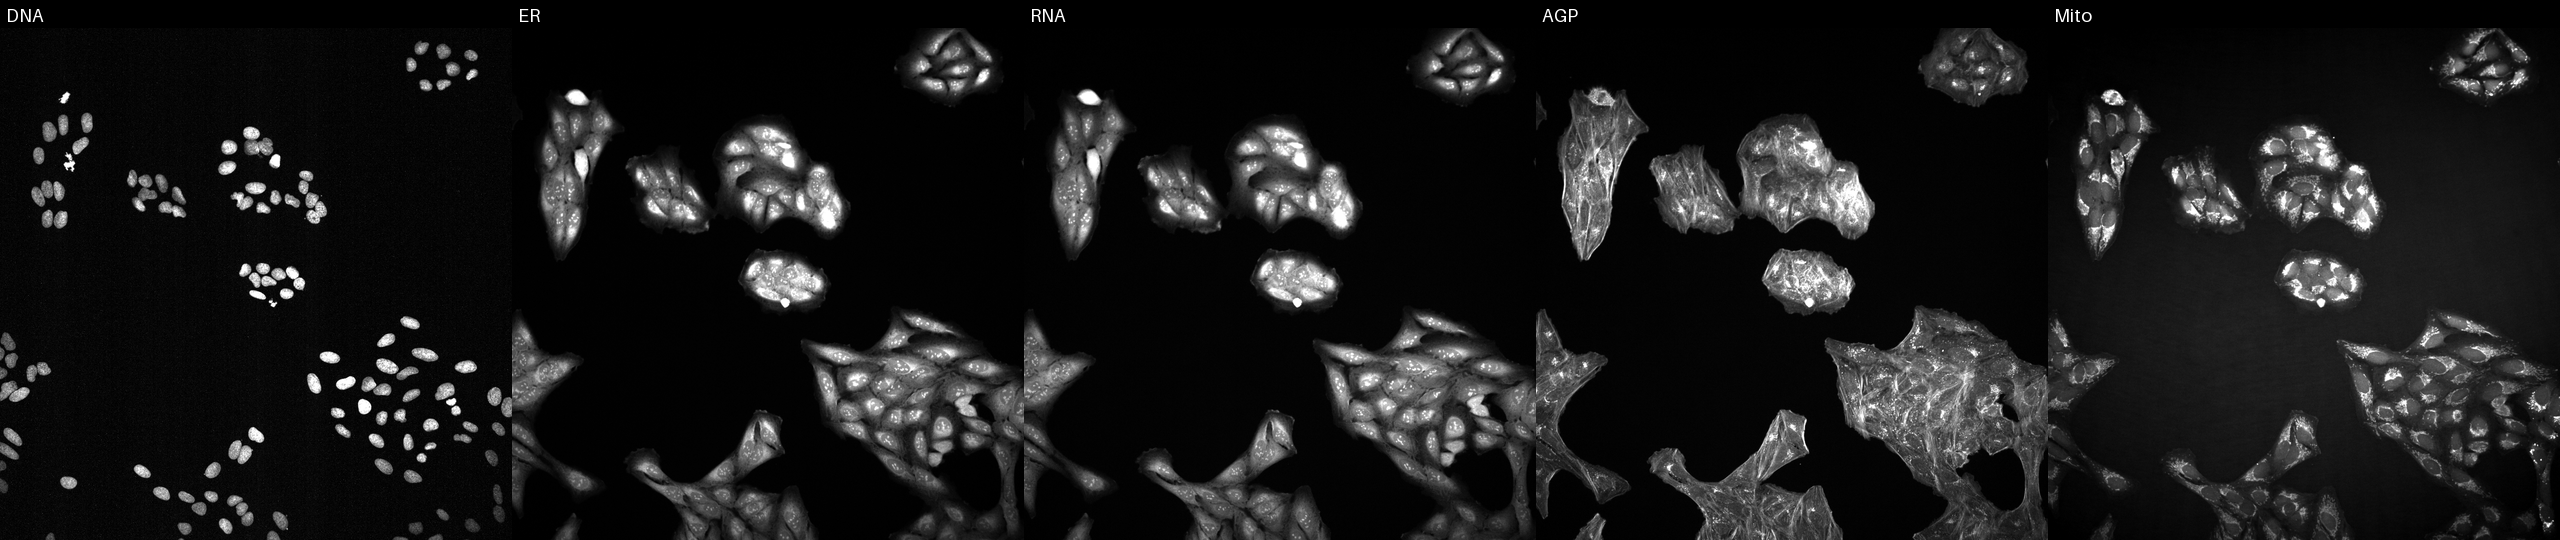
This image strip shows the five Cell Painting channels for a single field of U2OS cells exposed to a small-molecule compound (JUMP id JCP2022_100264). From left to right: DNA, ER, RNA, AGP, and Mito.